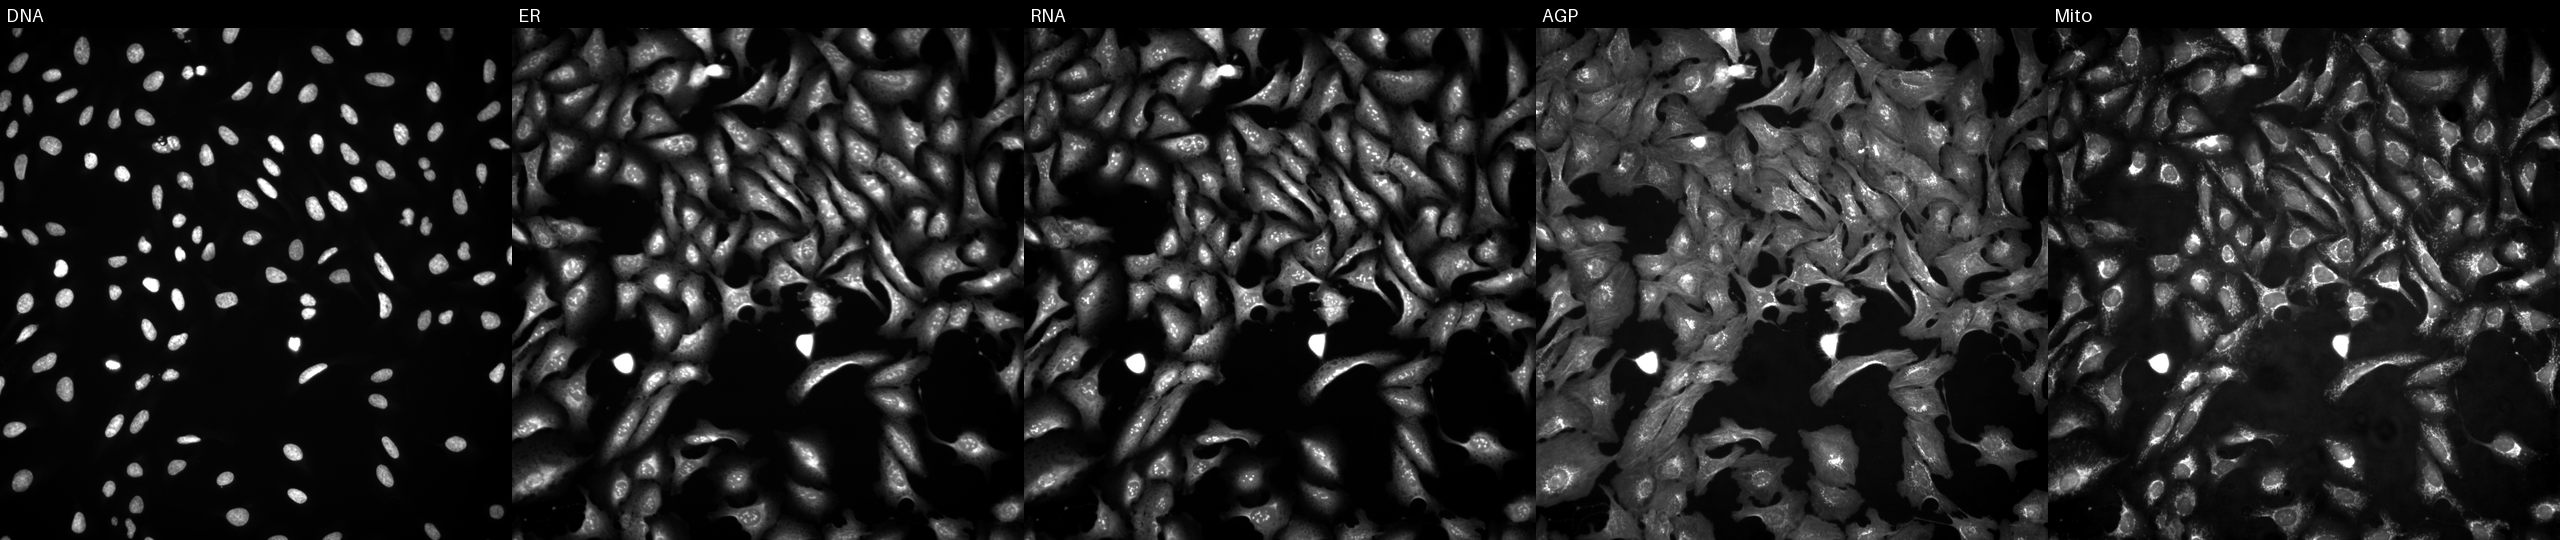
High-content fluorescence microscopy (Cell Painting). Cell line: U2OS. Perturbation: in an empty control well (no perturbation) (JUMP id JCP2022_999999). Channels (left→right): DNA (nuclei); ER (endoplasmic reticulum); RNA (nucleoli and cytoplasmic RNA); AGP (actin cytoskeleton, Golgi, and plasma membrane); Mito (mitochondria). Source 4, plate BR00123945, well F14.